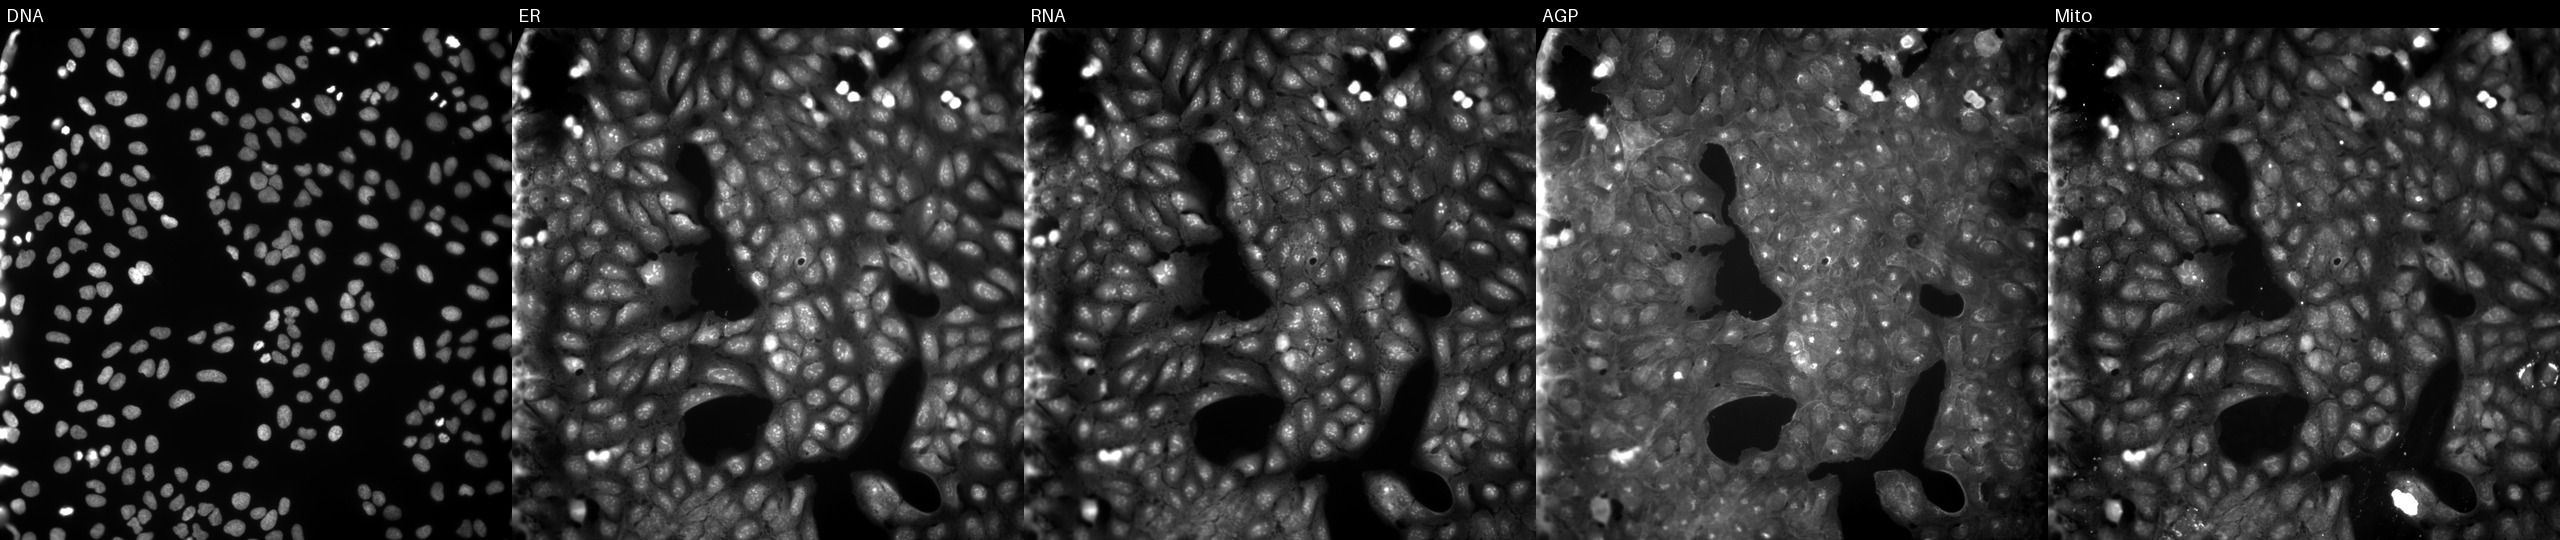
Channels (left→right): DNA, ER, RNA, AGP, and Mito. U2OS osteosarcoma cells treated with a small-molecule compound (InChIKey YMIKGUPASLJUHZ-UHFFFAOYSA-N) [SMILES: Cc1cc(C)cc(OCC(=O)Nc2ccc(F)cc2)c1] (JUMP id JCP2022_109380). Cell Painting assay, JUMP-CP dataset. Source 9, plate GR00003381, well P04.